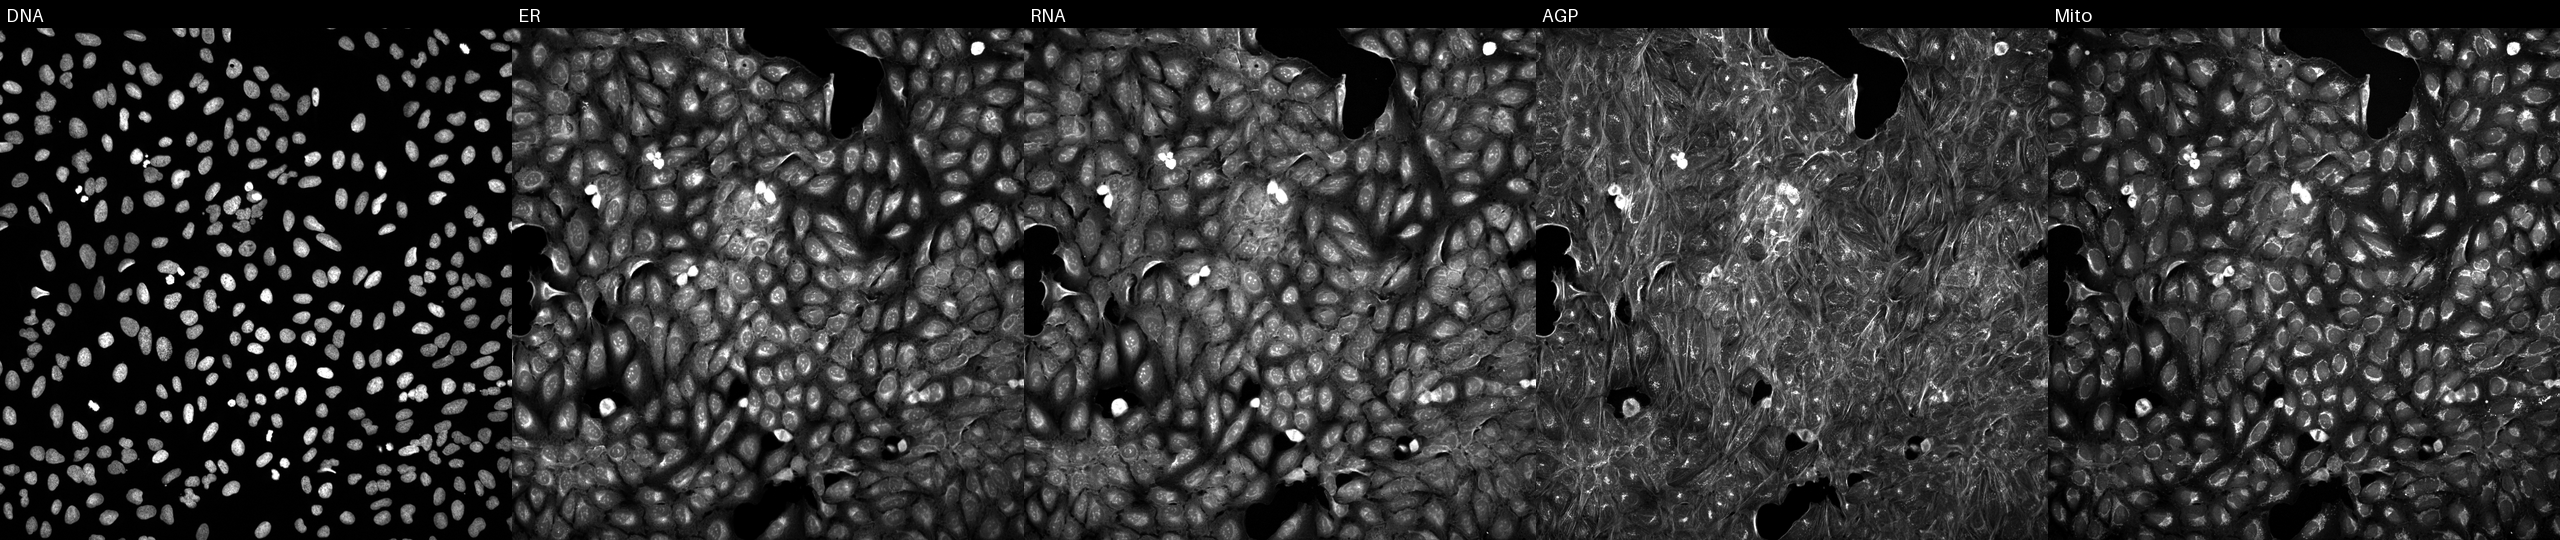
Five-channel Cell Painting image of U2OS cells exposed to a small-molecule compound (InChIKey VGZSUPCWNCWDAN-UHFFFAOYSA-N) (JUMP id JCP2022_093901). The five panels, left to right, show DNA, ER, RNA, AGP, and Mito.